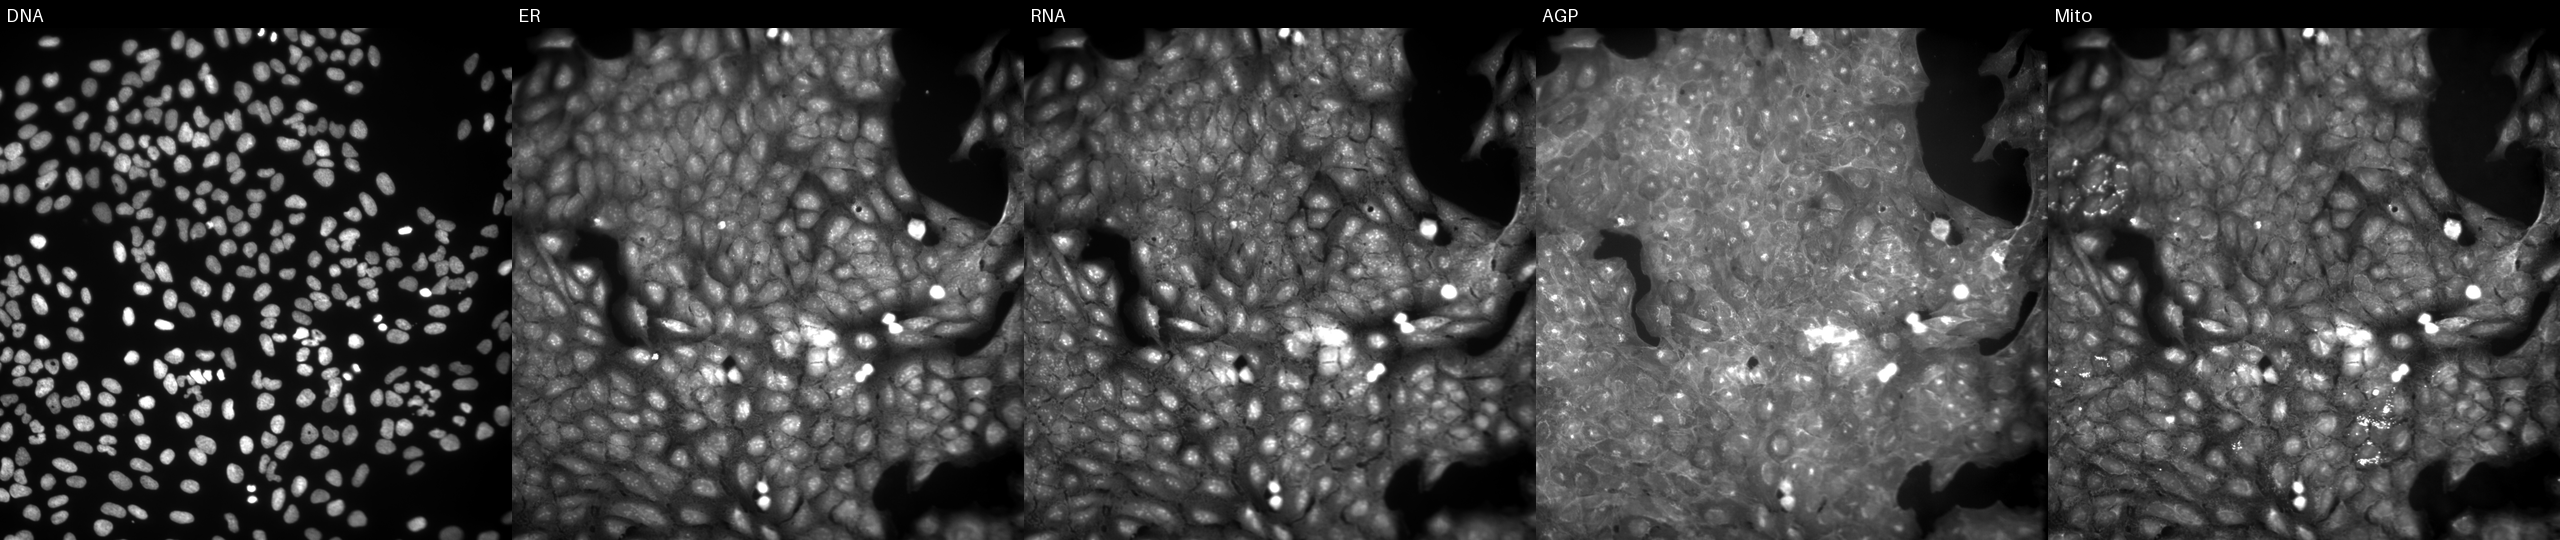
This image strip shows the five Cell Painting channels for a single field of U2OS cells treated with a small-molecule compound (InChIKey VFBZCERTALUHAX-UHFFFAOYSA-N). From left to right: Hoechst 33342, concanavalin A, SYTO 14, phalloidin and WGA, MitoTracker.